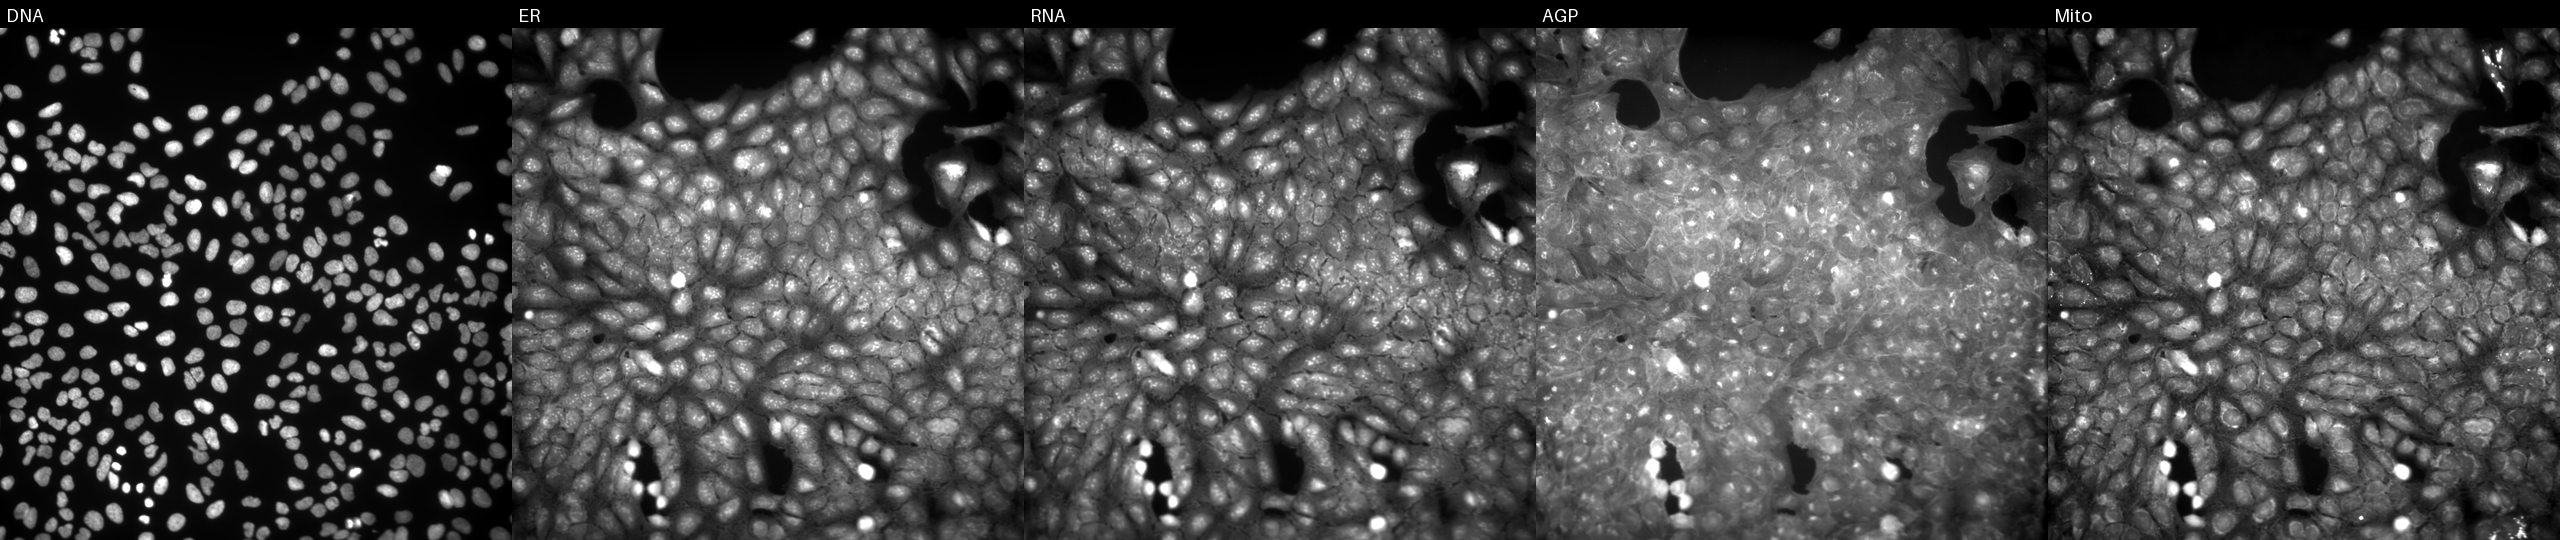
Channels (left→right): Hoechst 33342, concanavalin A, SYTO 14, phalloidin and WGA, MitoTracker. U2OS osteosarcoma cells perturbed with a small-molecule compound (InChIKey SKZHRUFSZCGJCQ-UHFFFAOYSA-N) (JUMP id JCP2022_083932). Cell Painting assay, JUMP-CP dataset.